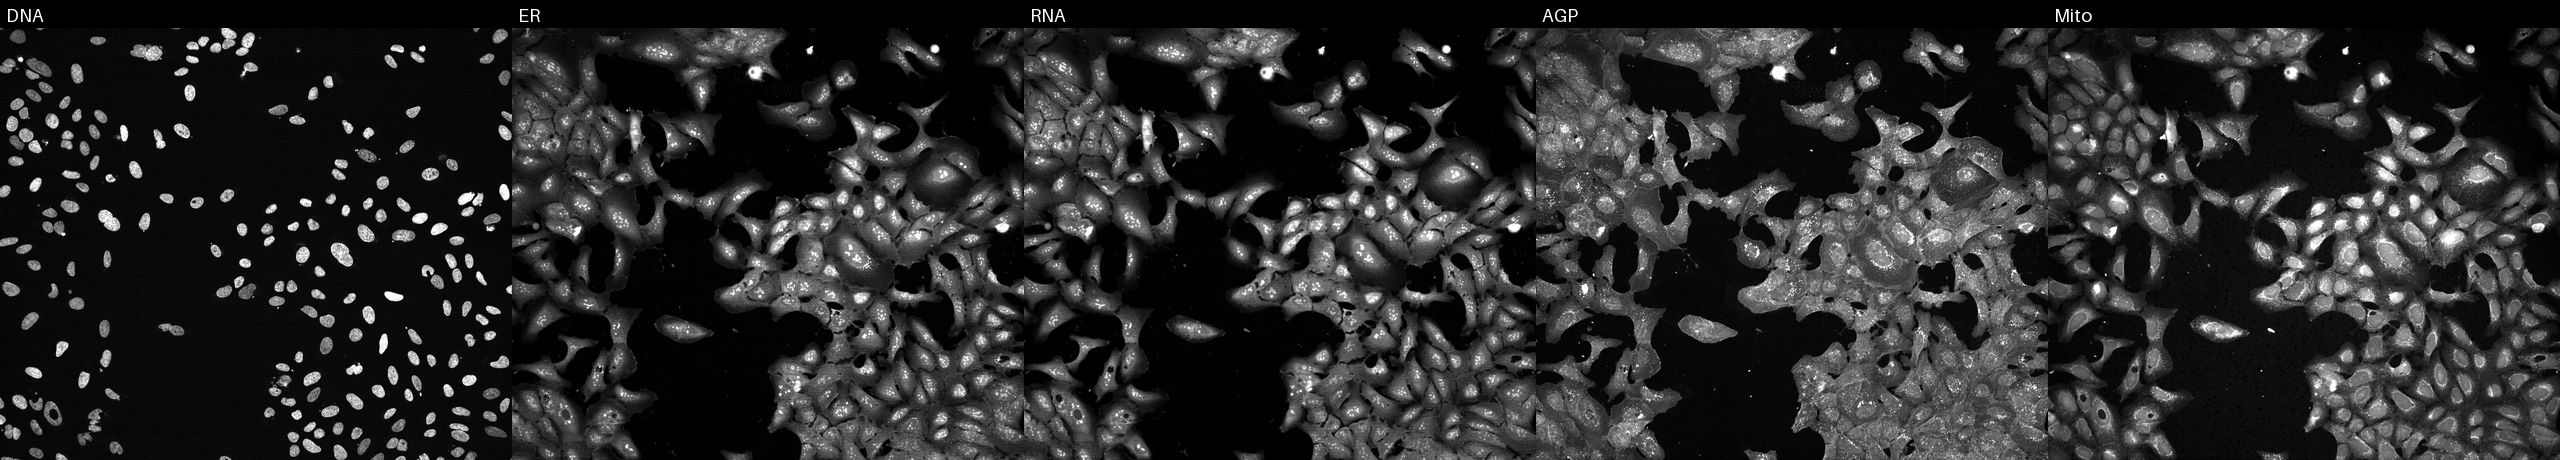
JUMP Cell Painting — CRISPR plate. U2OS cells with EEF1A1 knocked out by CRISPR (JUMP id JCP2022_802007). Panels show, left to right, DNA (nuclei); ER (endoplasmic reticulum); RNA (nucleoli and cytoplasmic RNA); AGP (actin cytoskeleton, Golgi, and plasma membrane); Mito (mitochondria).